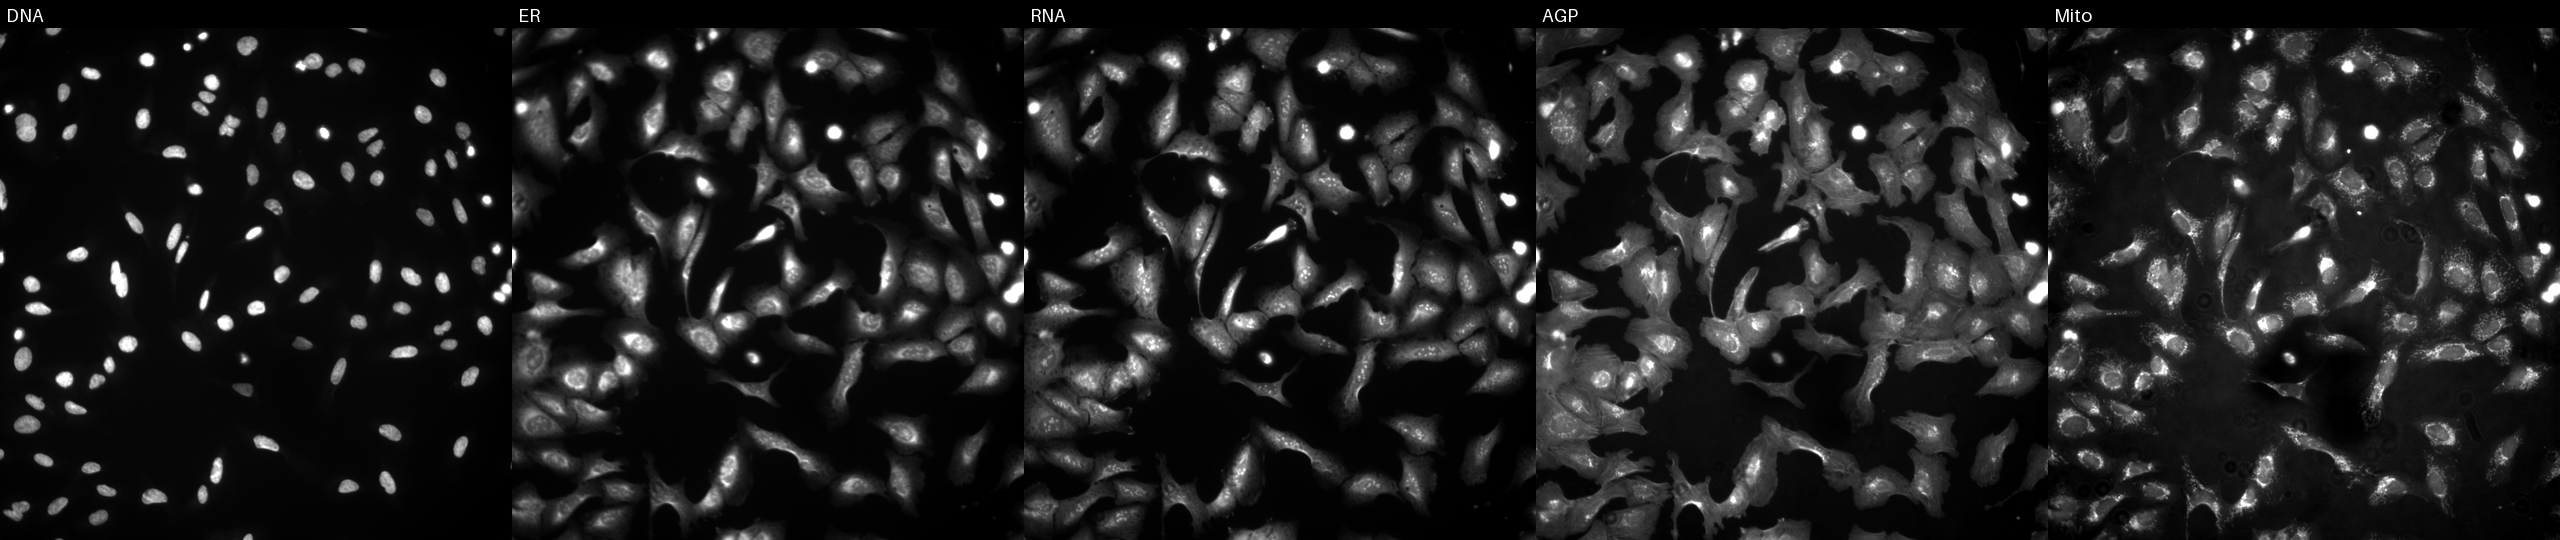
This image strip shows the five Cell Painting channels for a single field of U2OS cells transduced with an ORF construct for FASLG (JUMP id JCP2022_900081). Channels (left→right): DNA (nuclei); ER (endoplasmic reticulum); RNA (nucleoli and cytoplasmic RNA); AGP (actin cytoskeleton, Golgi, and plasma membrane); Mito (mitochondria). Source 4, plate BR00124790, well P01.